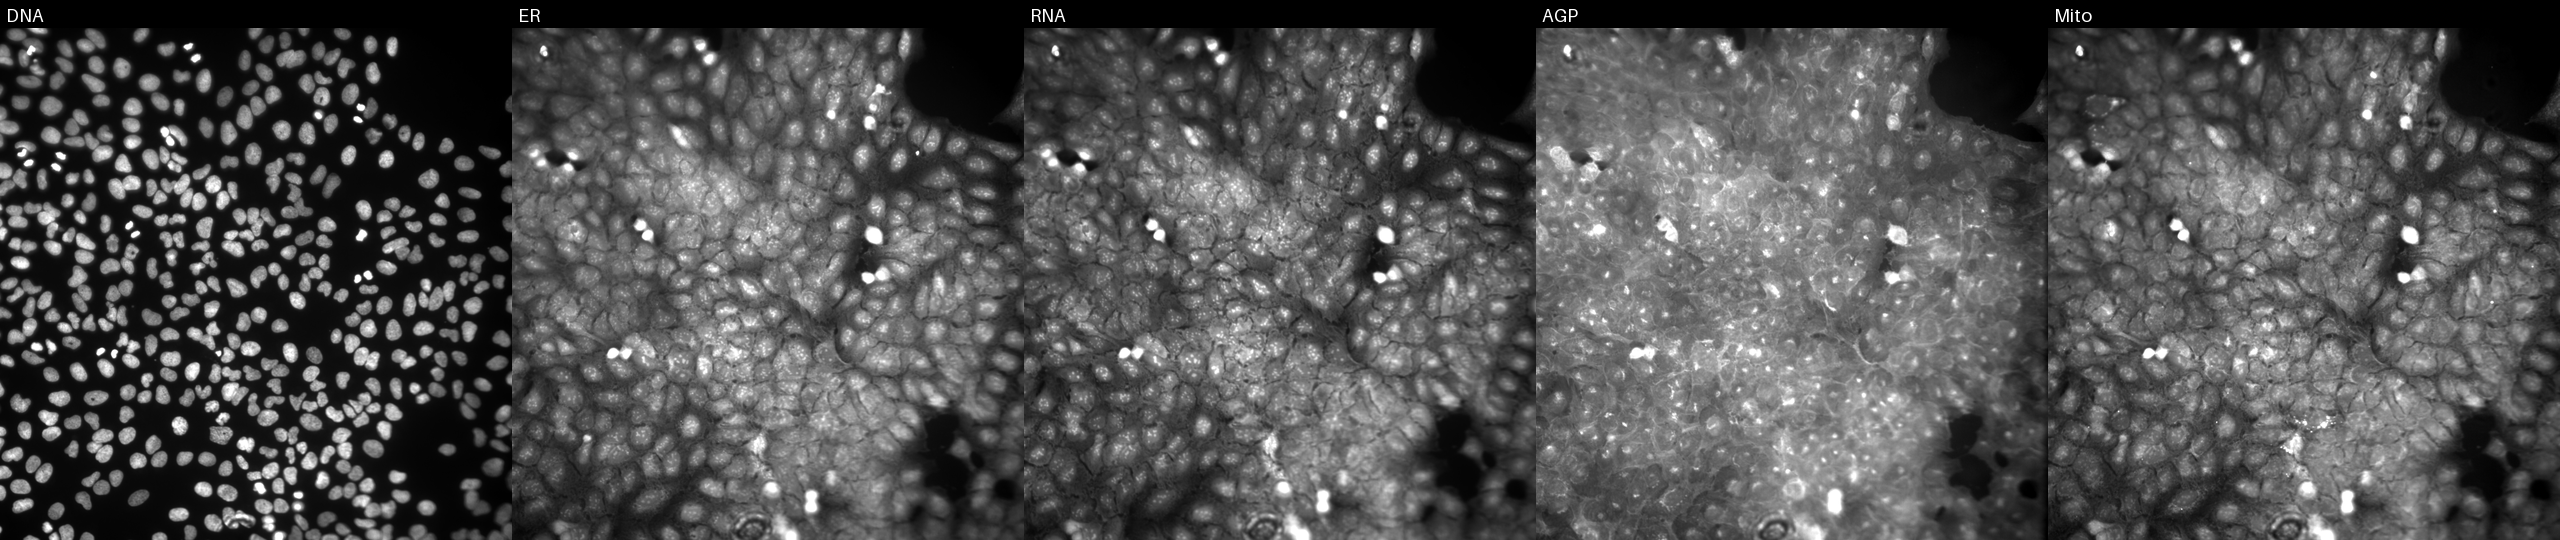
This image strip shows the five Cell Painting channels for a single field of U2OS cells exposed to a small-molecule compound (InChIKey SNFMCRFPQQJHOO-UHFFFAOYSA-N). Panels show, left to right, Hoechst 33342, concanavalin A, SYTO 14, phalloidin and WGA, MitoTracker.